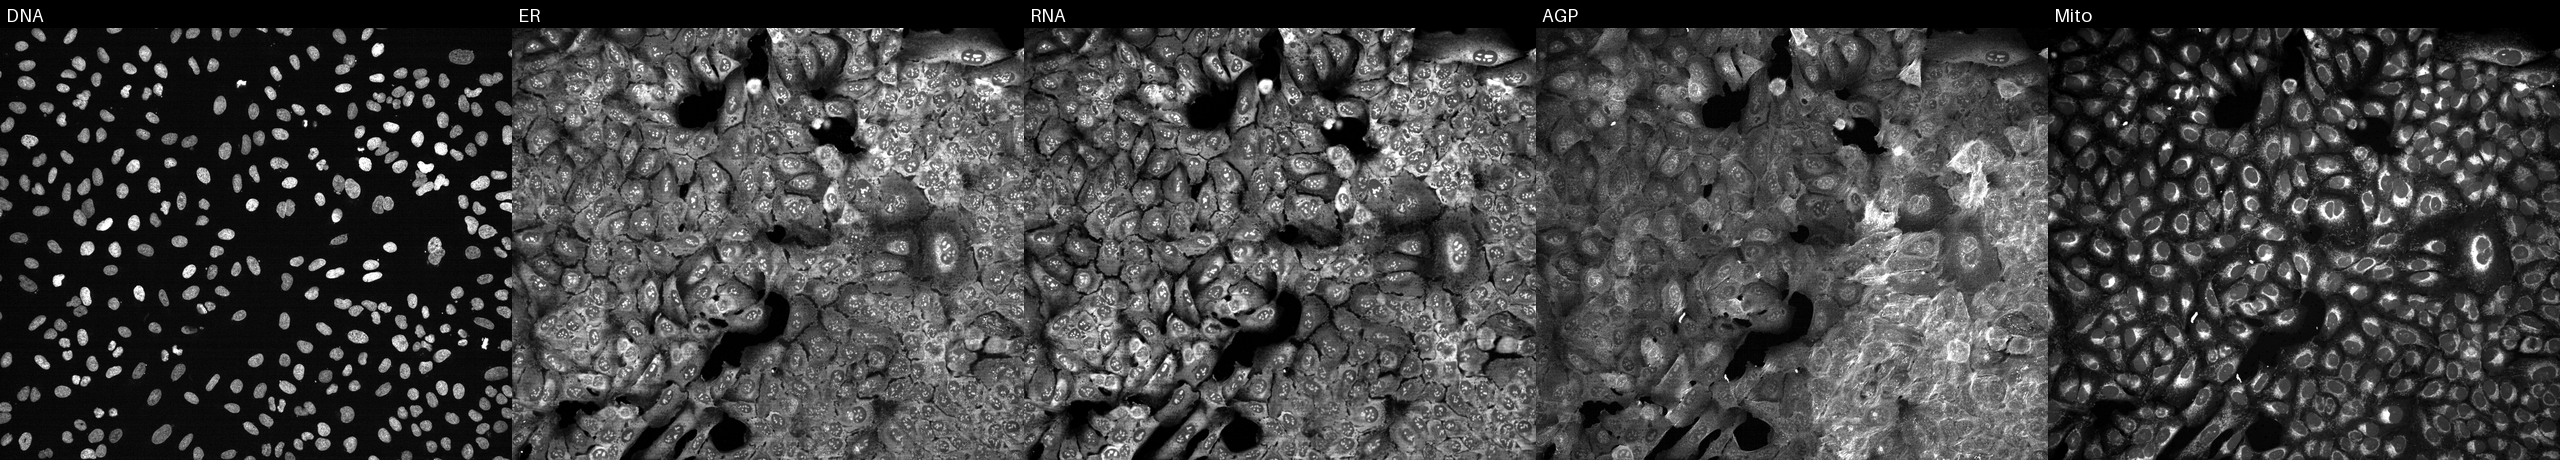
Panels show, left to right, DNA (nuclei); ER (endoplasmic reticulum); RNA (nucleoli and cytoplasmic RNA); AGP (actin cytoskeleton, Golgi, and plasma membrane); Mito (mitochondria). U2OS osteosarcoma cells following CRISPR knockout of NMT2. Cell Painting assay, JUMP-CP dataset.